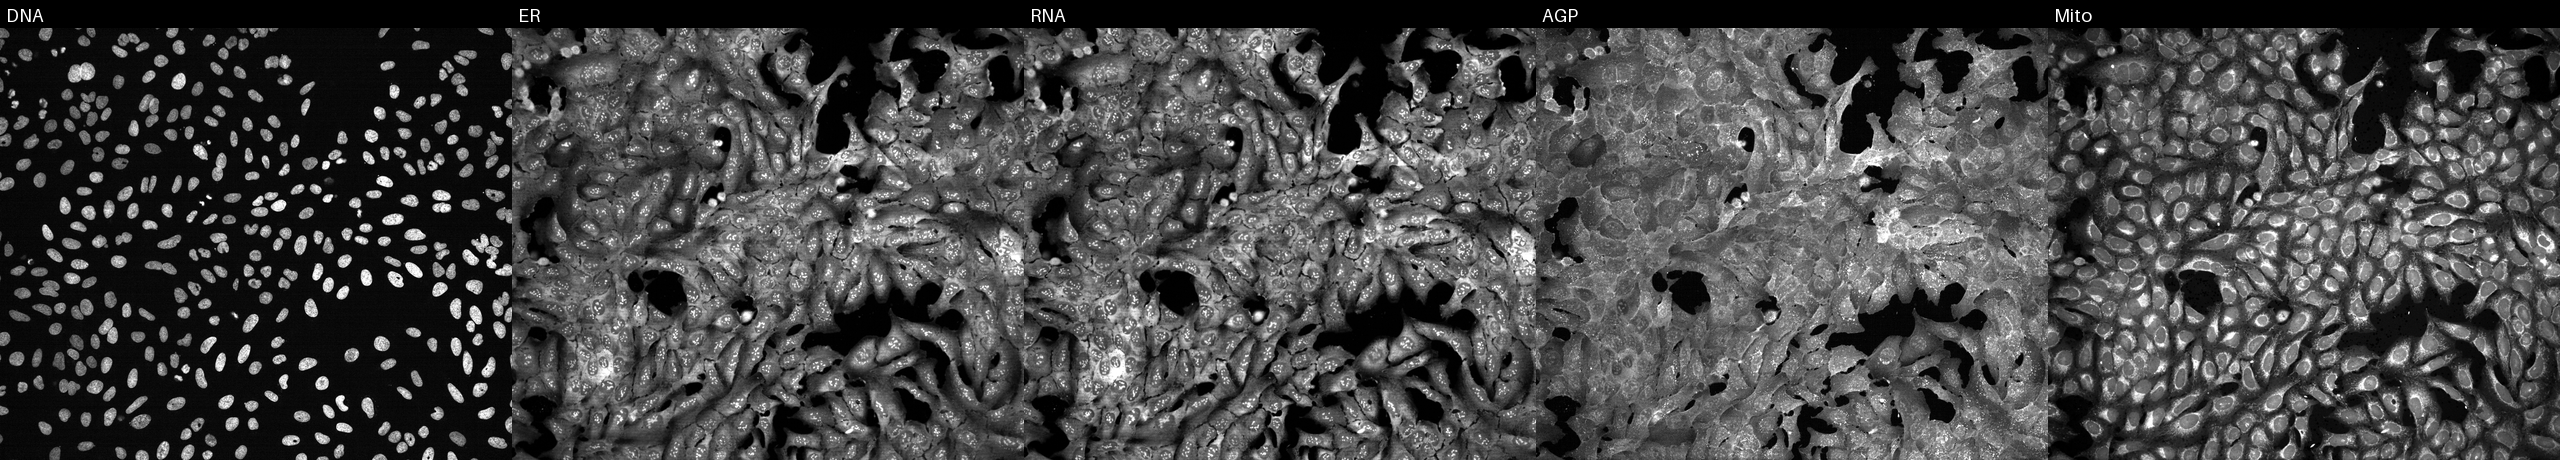
U2OS cells, Cell Painting assay, CRISPR-edited to disrupt SMC1A. The five panels, left to right, show Hoechst 33342, concanavalin A, SYTO 14, phalloidin and WGA, MitoTracker. Each panel is percentile-stretched 16-bit fluorescence.